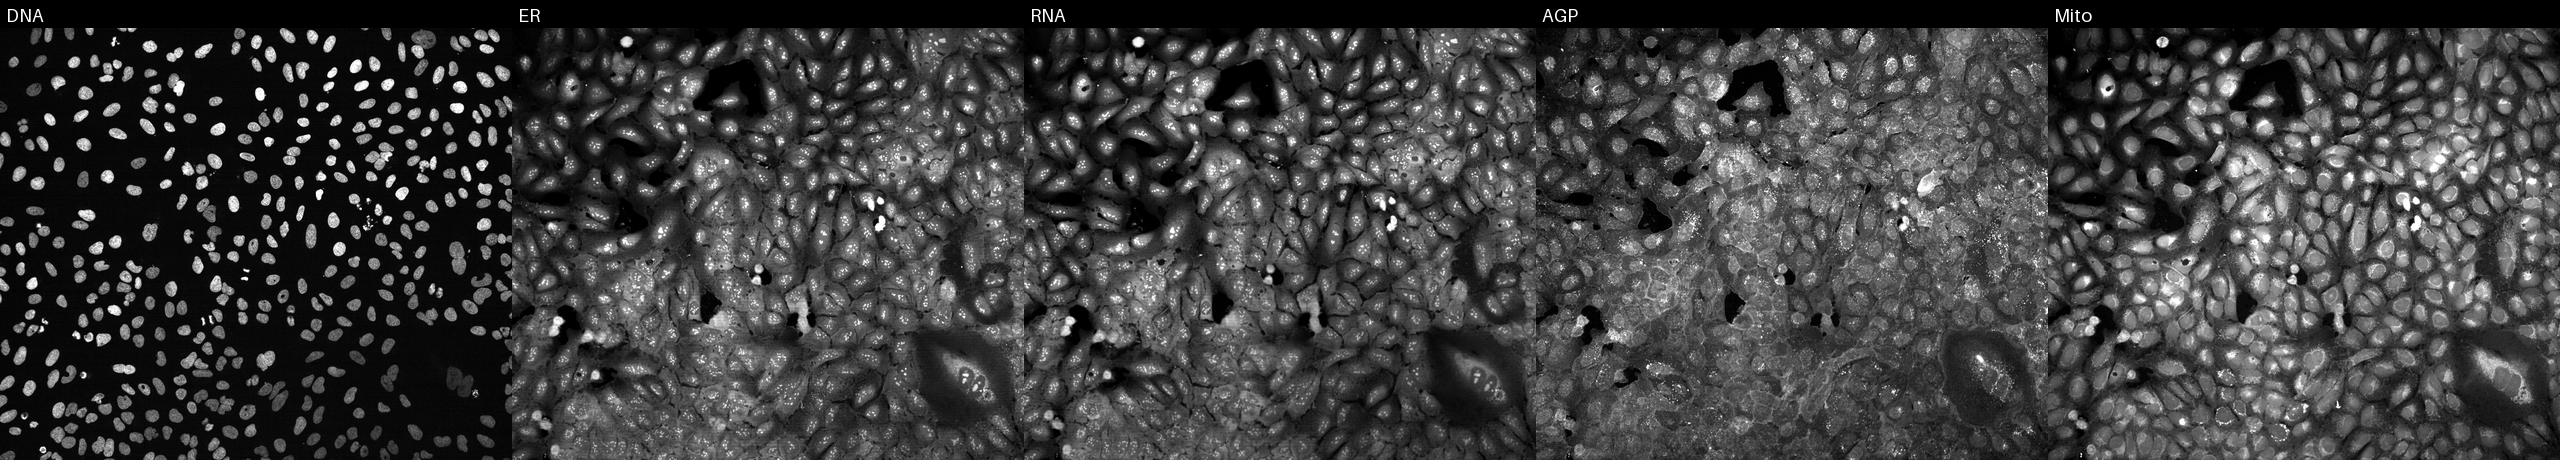
This image strip shows the five Cell Painting channels for a single field of U2OS cells following CRISPR knockout of SLC13A1 (JUMP id JCP2022_806373). Channels (left→right): DNA, ER, RNA, AGP, and Mito. Source 13, plate CP-CC9-R1-01, well L16.